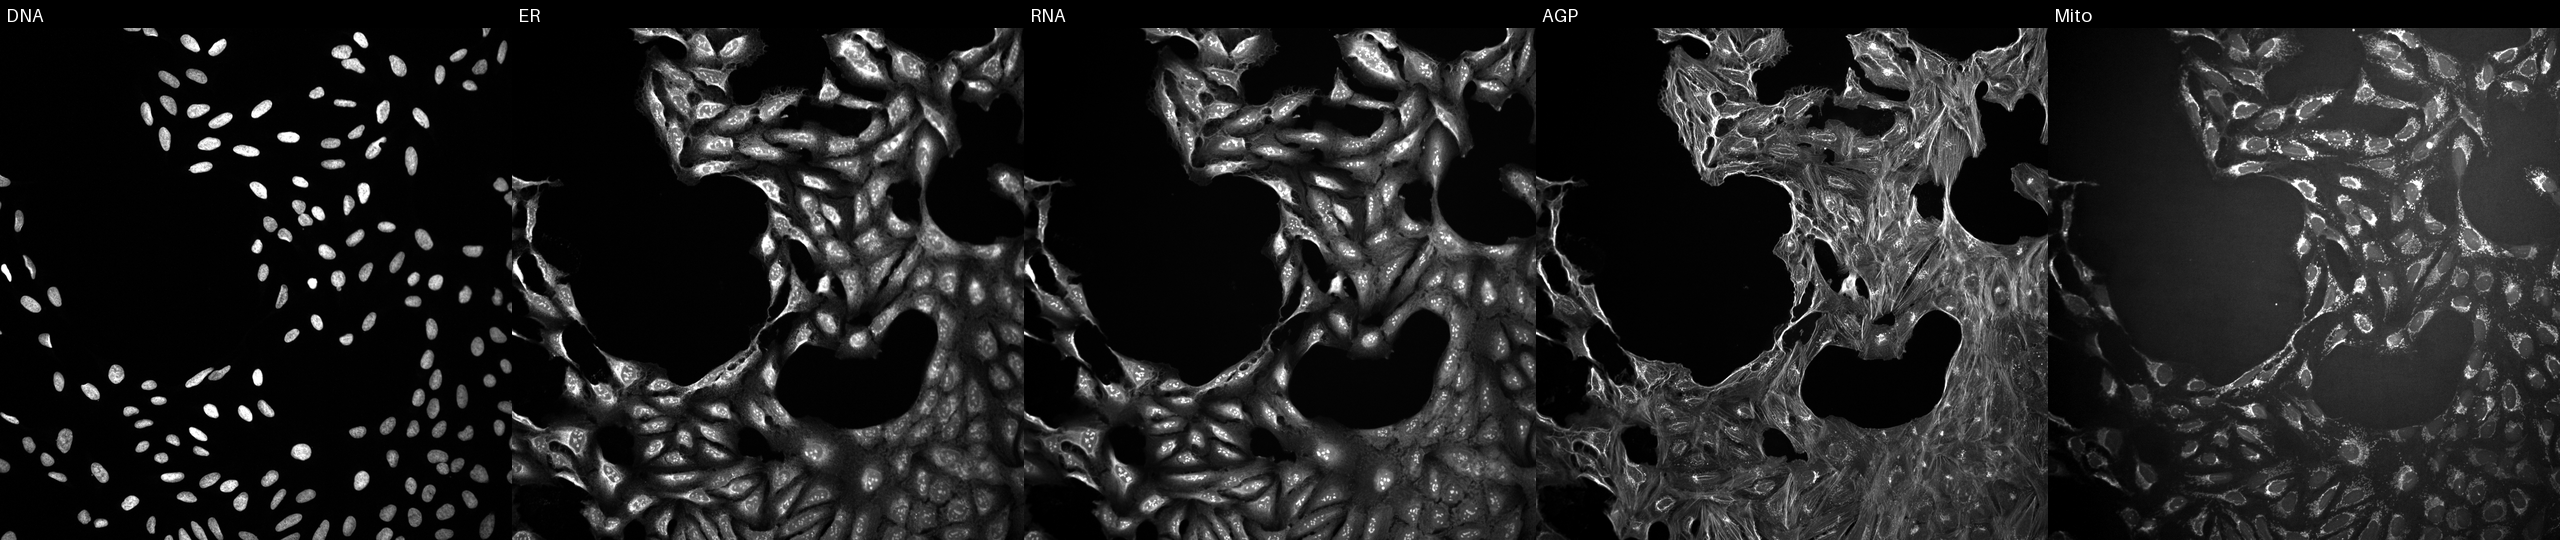
U2OS cells, Cell Painting assay, treated with dexamethasone (positive-control compound) (JUMP id JCP2022_025848). From left to right: DNA, ER, RNA, AGP, and Mito. Each panel is percentile-stretched 16-bit fluorescence. Source 10, plate Dest210727-153003, well H24.